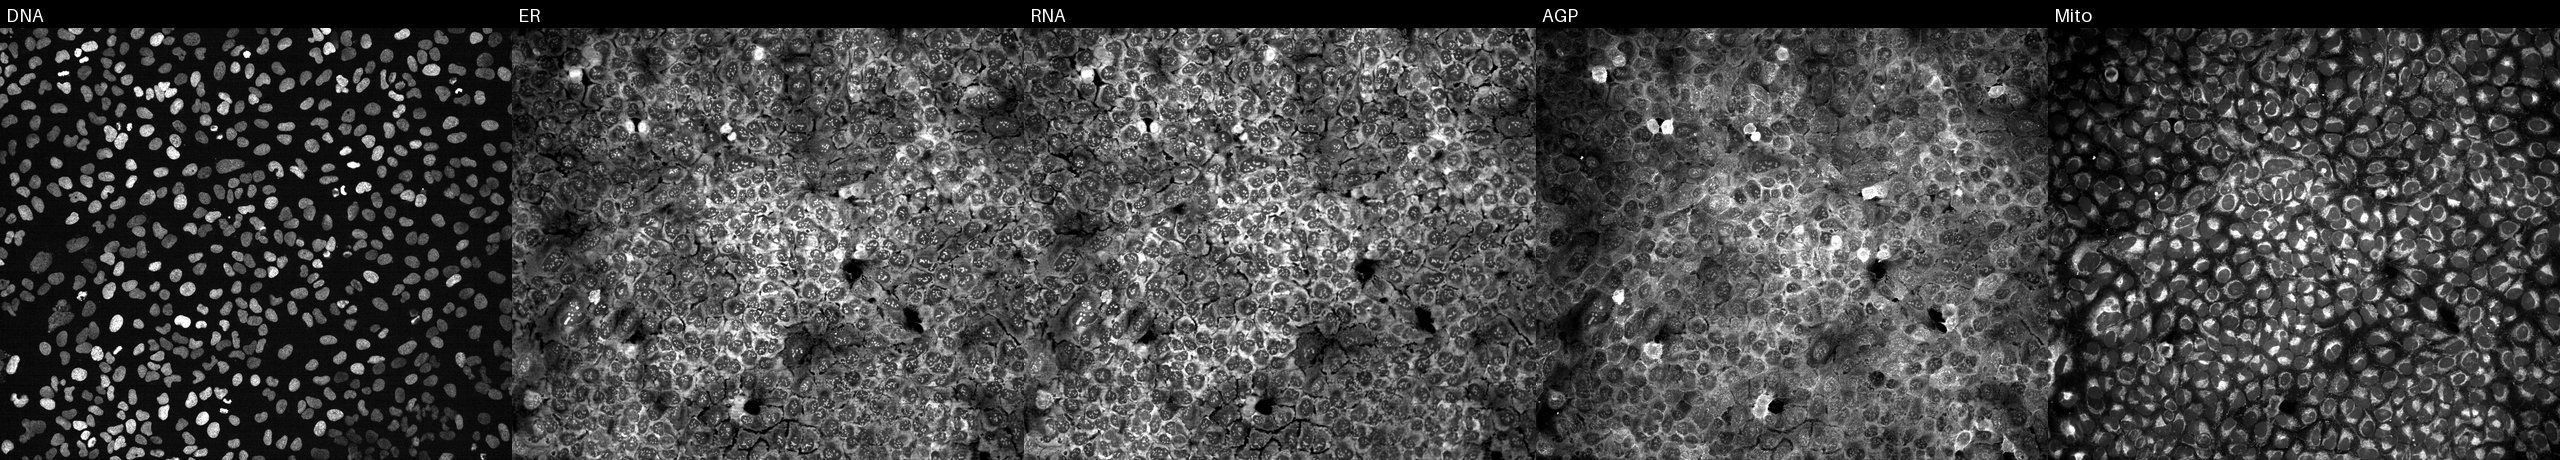
High-content fluorescence microscopy (Cell Painting). Cell line: U2OS. Perturbation: with a non-targeting CRISPR guide (negative control). From left to right: DNA, ER, RNA, AGP, and Mito. Source 13, plate CP-CC9-R4-03, well I23.